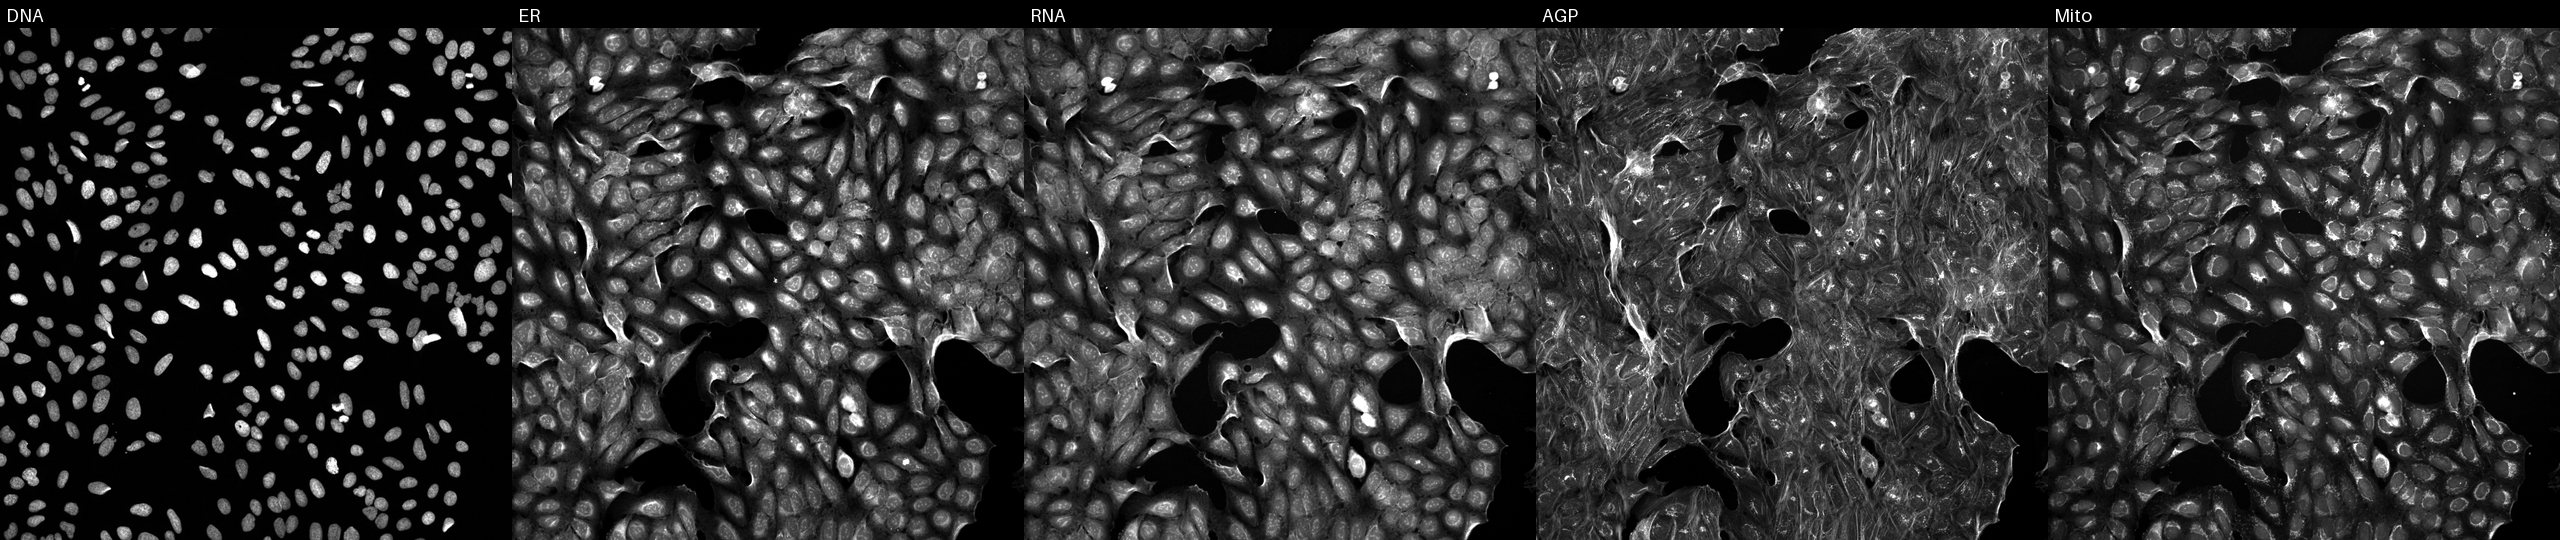
This image strip shows the five Cell Painting channels for a single field of U2OS cells exposed to a small-molecule compound (InChIKey SNICXCGAKADSCV-UHFFFAOYSA-N) [SMILES: CN1CCCC1c1cccnc1]. The five panels, left to right, show DNA (nuclei); ER (endoplasmic reticulum); RNA (nucleoli and cytoplasmic RNA); AGP (actin cytoskeleton, Golgi, and plasma membrane); Mito (mitochondria). Source 5, plate ACPJUM051, well P02.